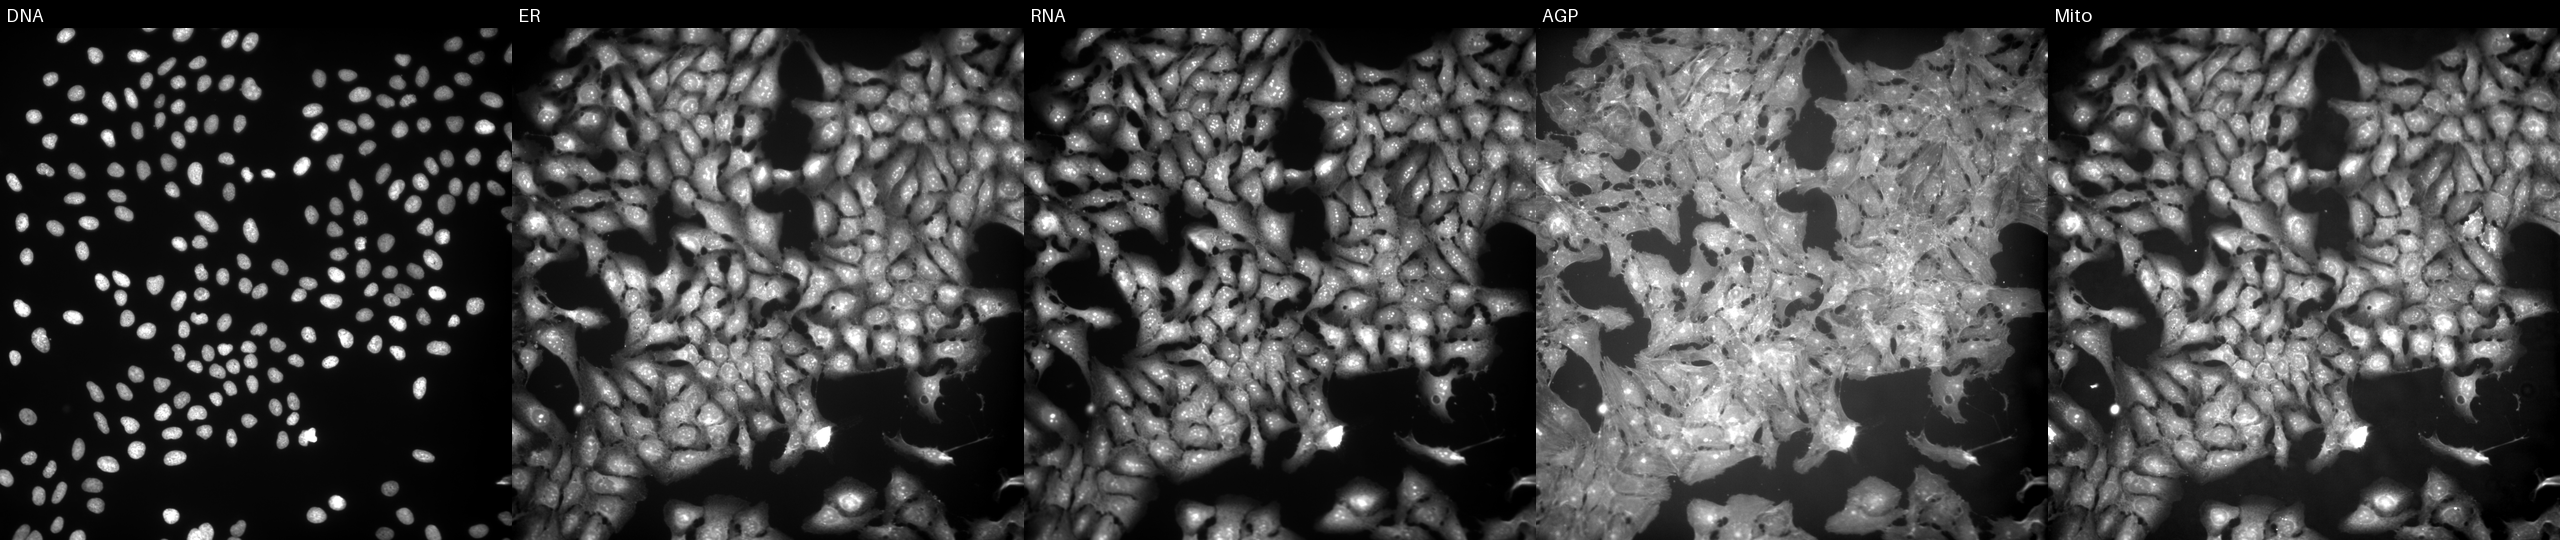
High-content fluorescence microscopy (Cell Painting). Cell line: U2OS. Perturbation: treated with FK-866 (positive-control compound) (JUMP id JCP2022_046054). The five panels, left to right, show DNA (nuclei); ER (endoplasmic reticulum); RNA (nucleoli and cytoplasmic RNA); AGP (actin cytoskeleton, Golgi, and plasma membrane); Mito (mitochondria).